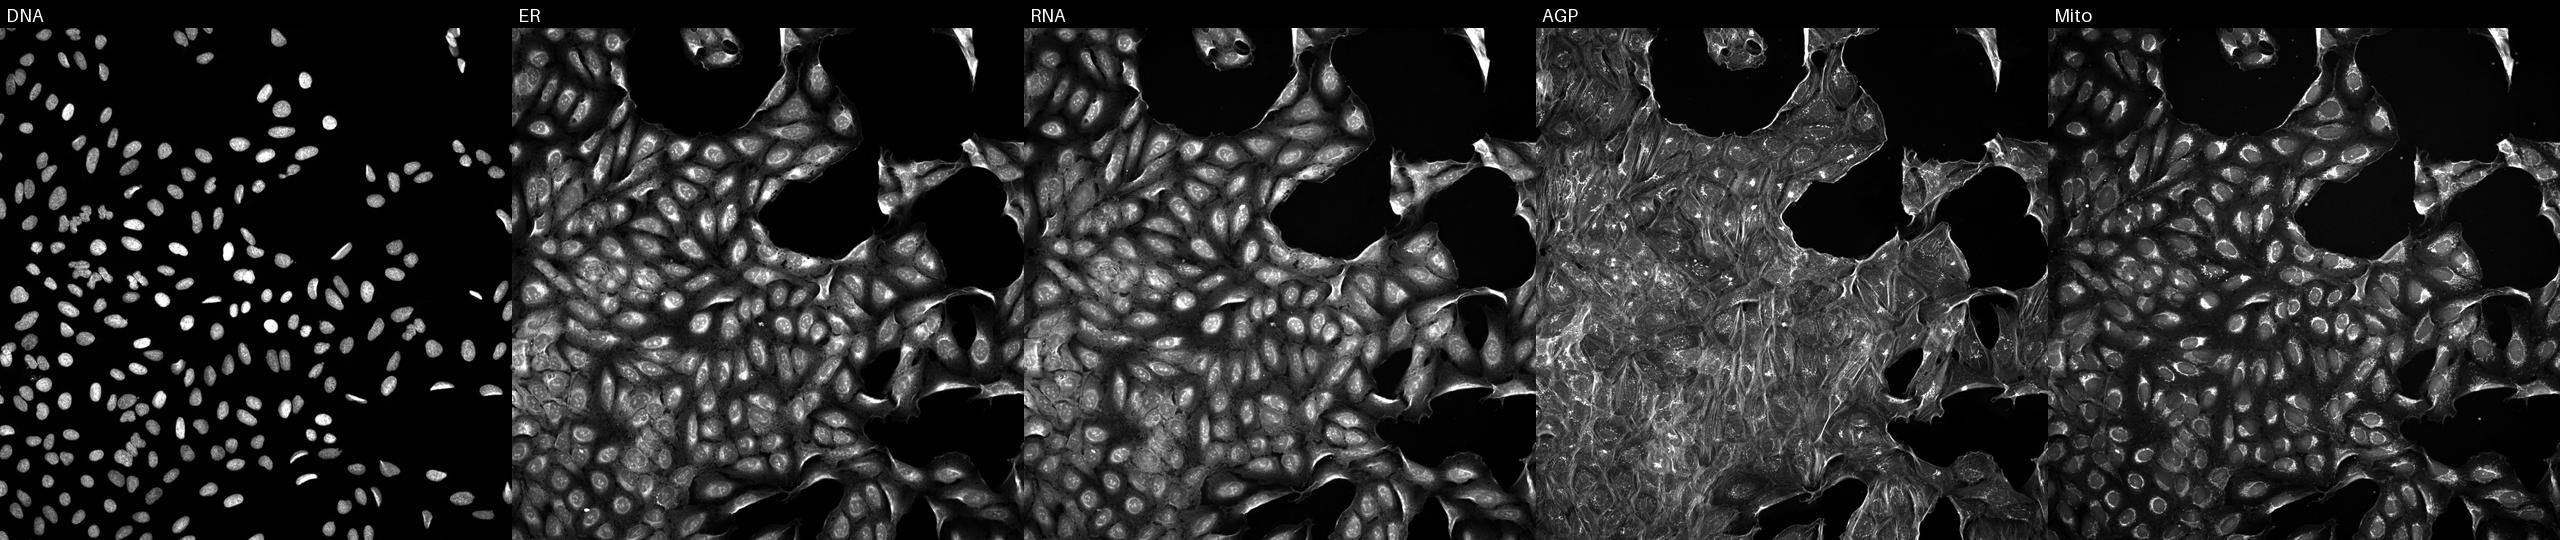
JUMP Cell Painting — TARGET2 plate. U2OS cells treated with aloxistatin (positive-control compound) (JUMP id JCP2022_085227). Panels show, left to right, DNA (nuclei); ER (endoplasmic reticulum); RNA (nucleoli and cytoplasmic RNA); AGP (actin cytoskeleton, Golgi, and plasma membrane); Mito (mitochondria). Source 5, plate ACPJUM051, well F06.